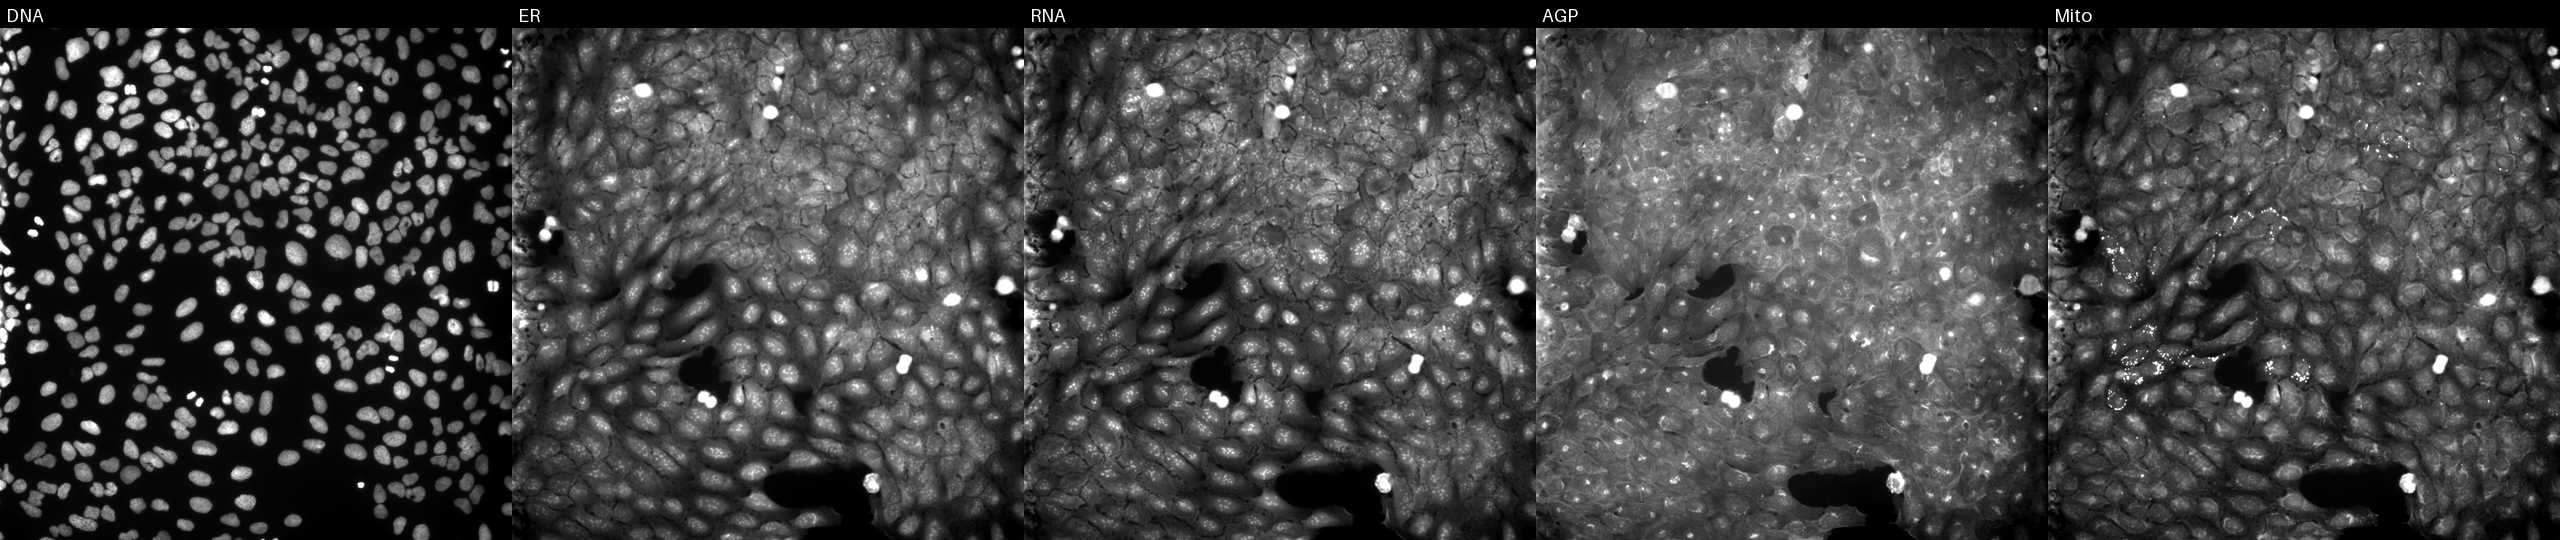
JUMP Cell Painting — COMPOUND plate. U2OS cells treated with quinidine (positive-control compound). The five panels, left to right, show DNA (nuclei); ER (endoplasmic reticulum); RNA (nucleoli and cytoplasmic RNA); AGP (actin cytoskeleton, Golgi, and plasma membrane); Mito (mitochondria).